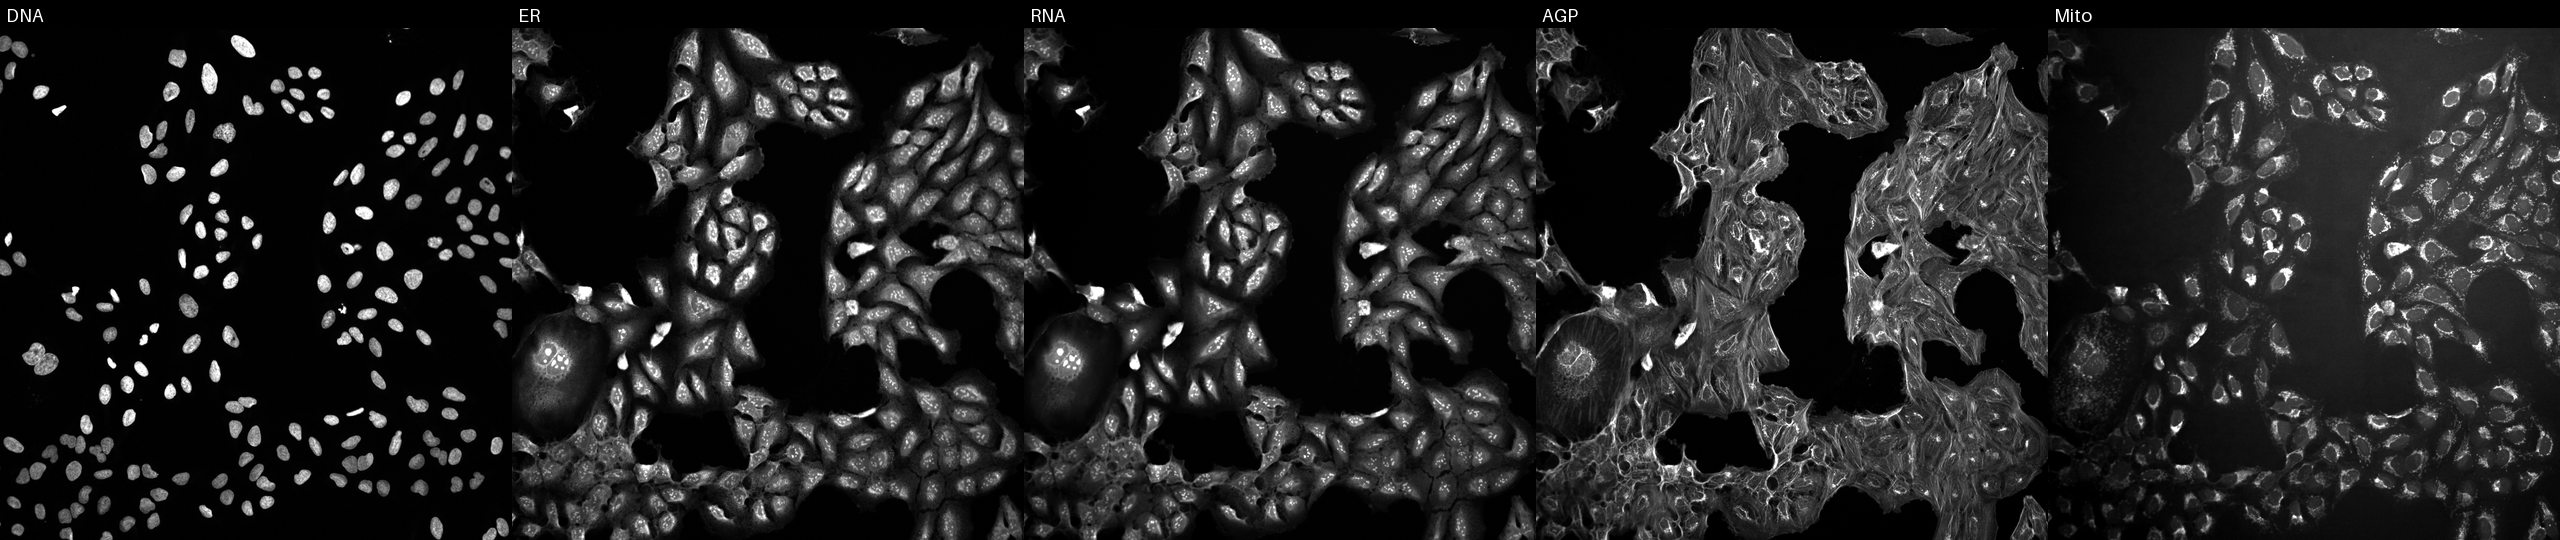
Panels show, left to right, Hoechst 33342, concanavalin A, SYTO 14, phalloidin and WGA, MitoTracker. U2OS osteosarcoma cells perturbed with a small-molecule compound (InChIKey KFAKESMKRPNZTM-UHFFFAOYSA-N). Cell Painting assay, JUMP-CP dataset.